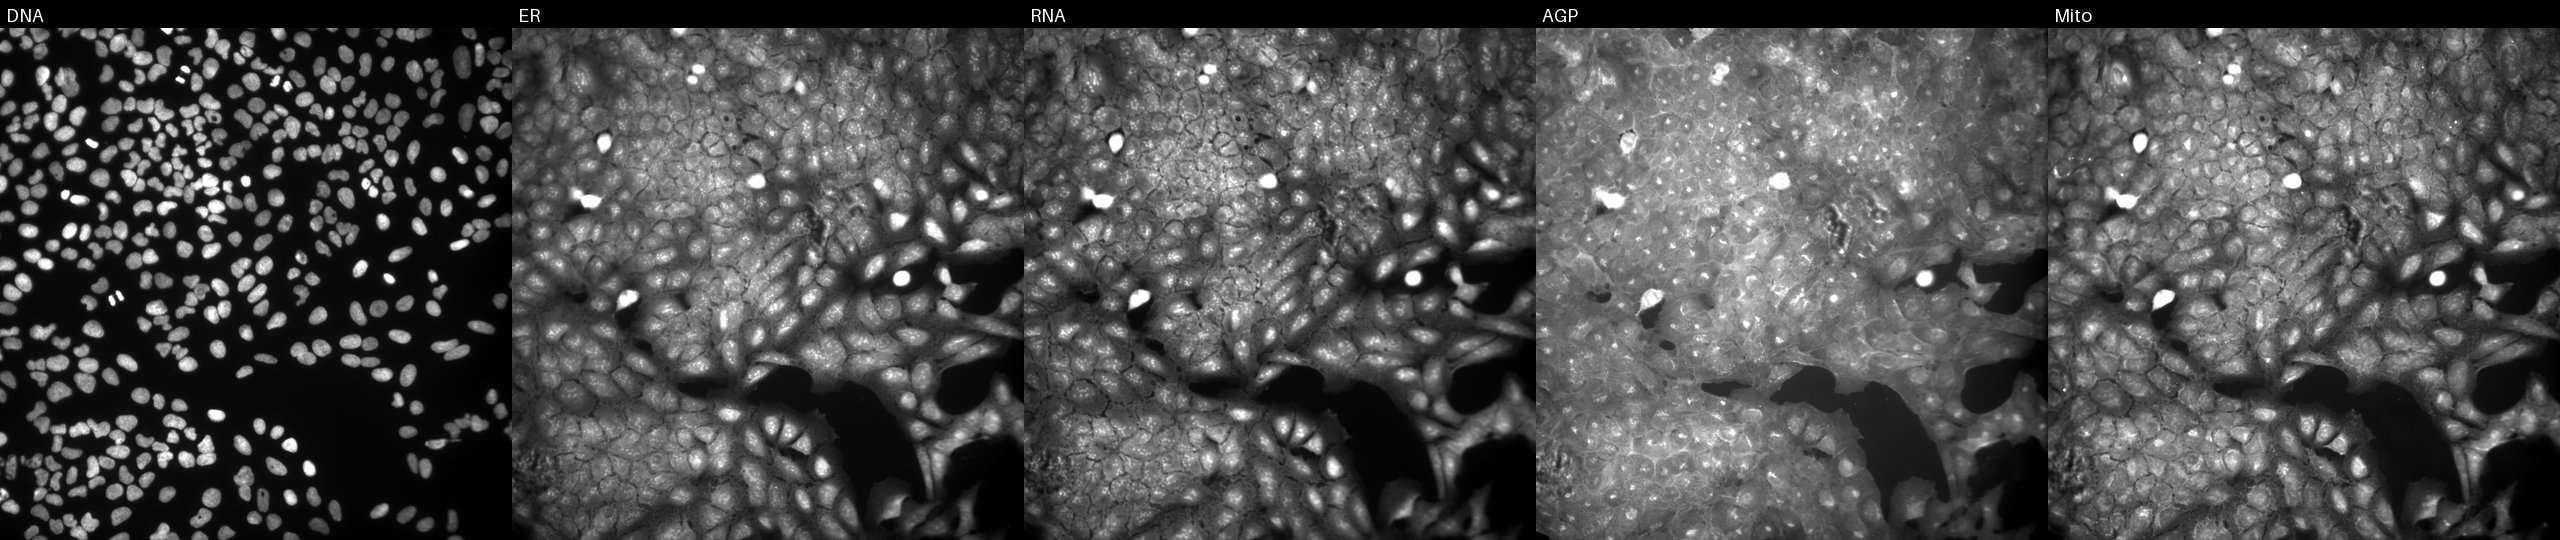
Five-channel Cell Painting image of U2OS cells treated with a small-molecule compound (InChIKey CTTUDYDDUBGGSG-UHFFFAOYSA-N). Panels show, left to right, DNA (nuclei); ER (endoplasmic reticulum); RNA (nucleoli and cytoplasmic RNA); AGP (actin cytoskeleton, Golgi, and plasma membrane); Mito (mitochondria).